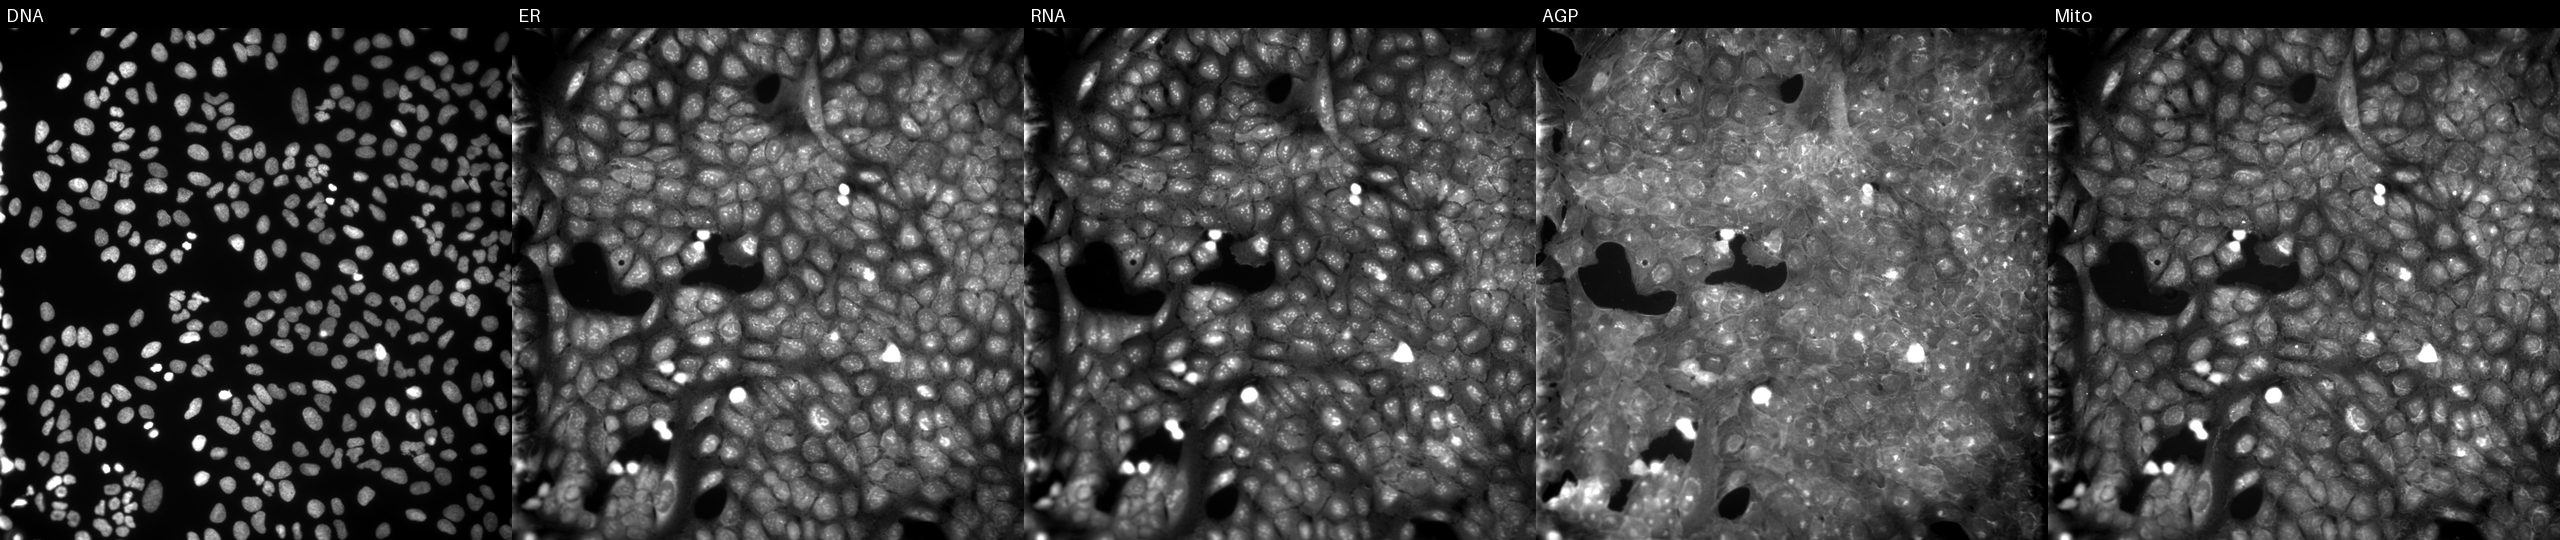
High-content fluorescence microscopy (Cell Painting). Cell line: U2OS. Perturbation: perturbed with a small-molecule compound (InChIKey YJEQJJSUJVLTFL-UHFFFAOYSA-N). The five panels, left to right, show DNA (nuclei); ER (endoplasmic reticulum); RNA (nucleoli and cytoplasmic RNA); AGP (actin cytoskeleton, Golgi, and plasma membrane); Mito (mitochondria).